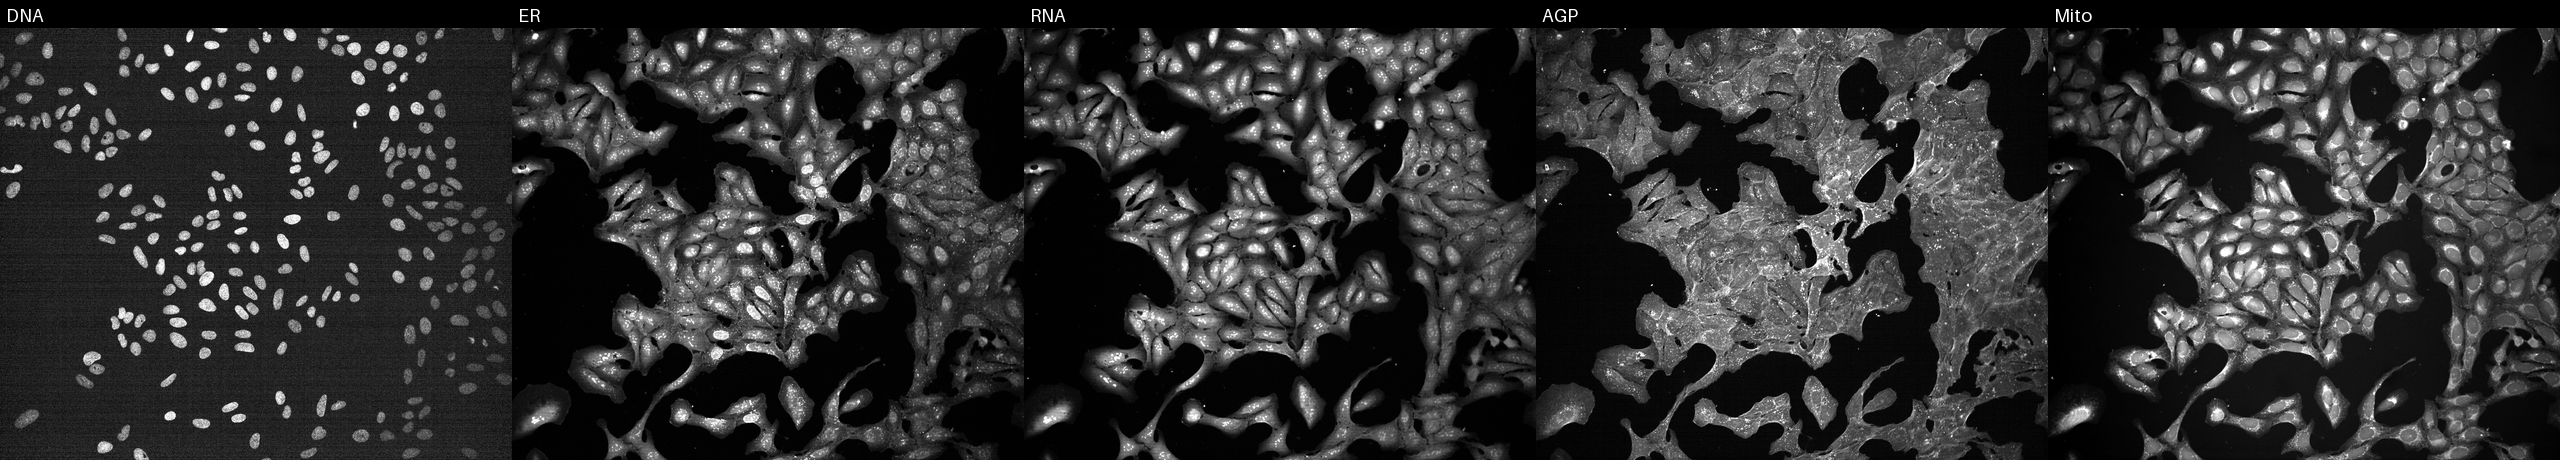
Channels (left→right): DNA, ER, RNA, AGP, and Mito. U2OS osteosarcoma cells perturbed with a small-molecule compound (InChIKey AFJRDFWMXUECEW-UHFFFAOYSA-N). Cell Painting assay, JUMP-CP dataset. Source 7, plate CP1-SC1-25, well L19.